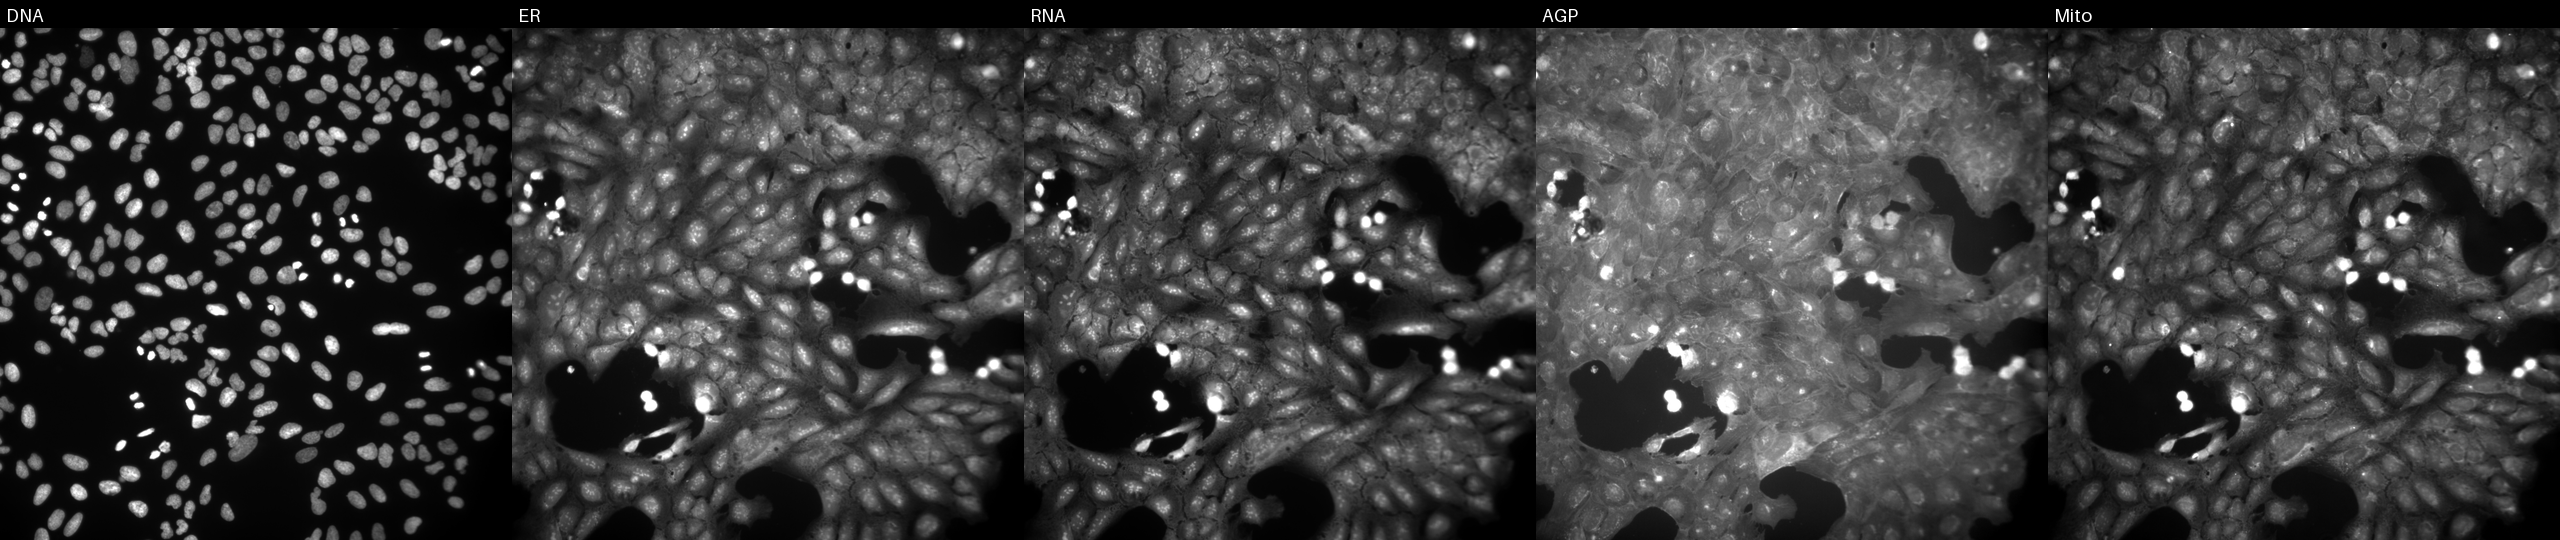
This image strip shows the five Cell Painting channels for a single field of U2OS cells exposed to a small-molecule compound (InChIKey DODOJPOJYPUJMW-UHFFFAOYSA-N) (JUMP id JCP2022_017145). From left to right: Hoechst 33342, concanavalin A, SYTO 14, phalloidin and WGA, MitoTracker.